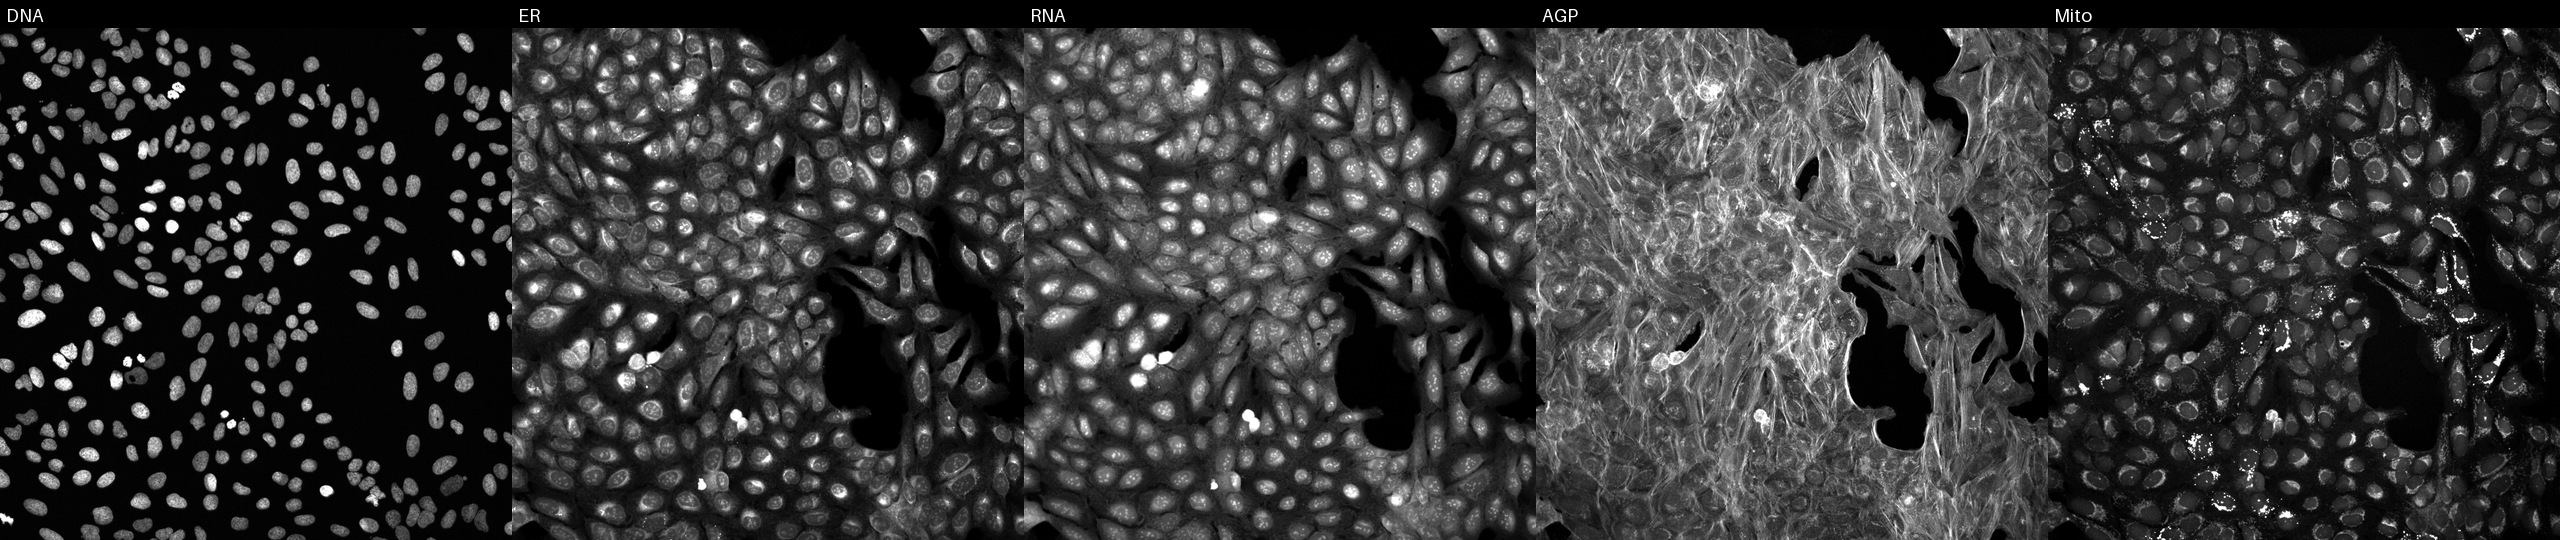
High-content fluorescence microscopy (Cell Painting). Cell line: U2OS. Perturbation: exposed to the positive-control compound quinidine. The five panels, left to right, show DNA, ER, RNA, AGP, and Mito. Source 6, plate 110000293082, well C24.